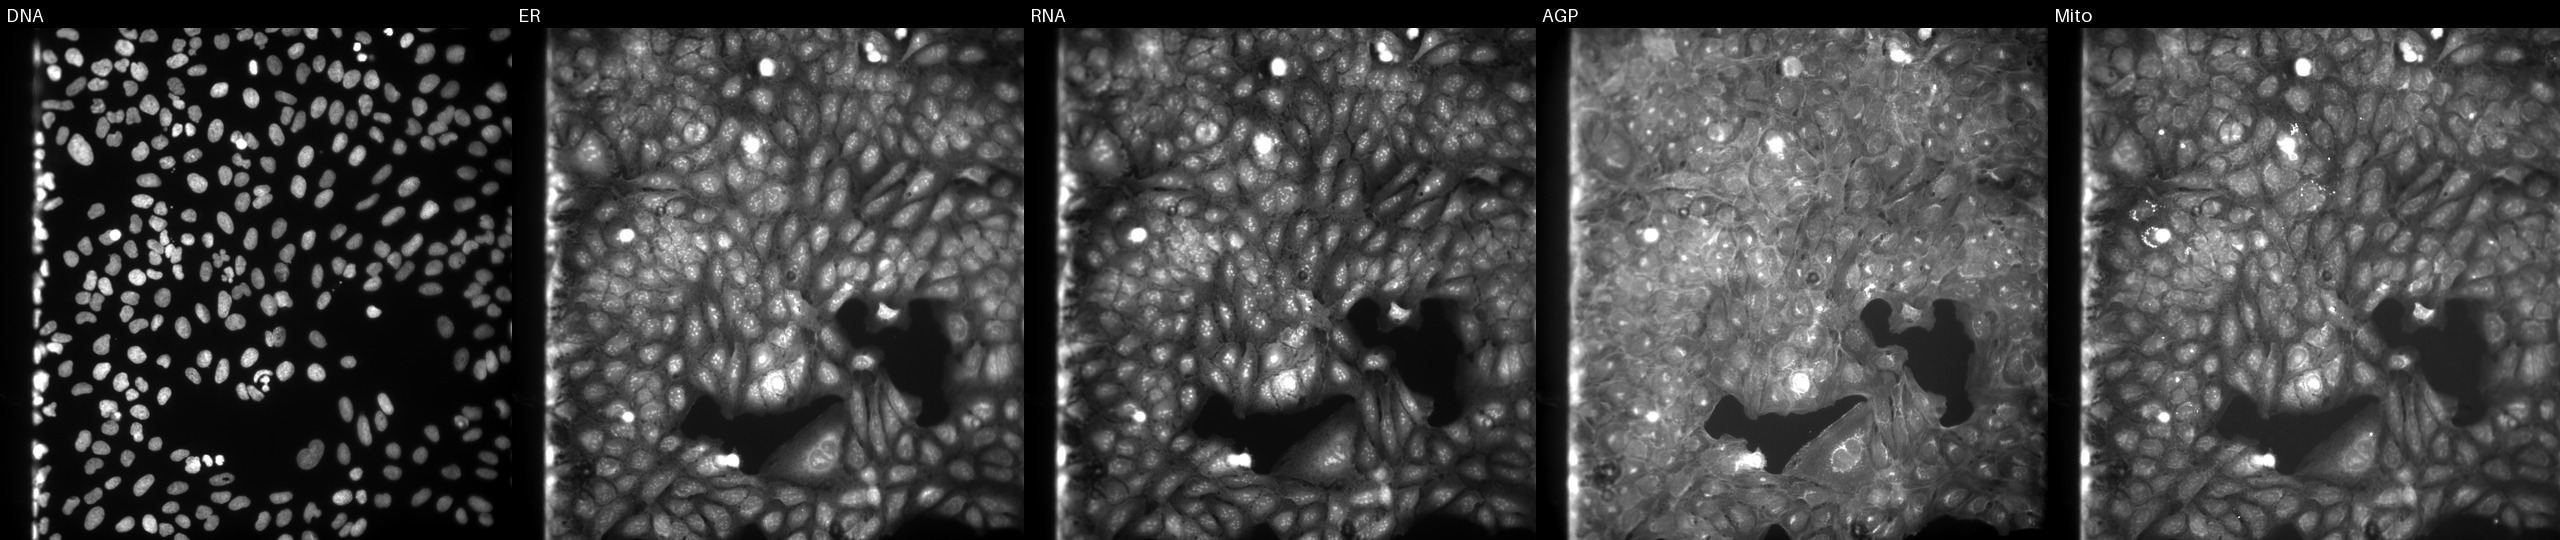
JUMP Cell Painting — COMPOUND plate. U2OS cells treated with DMSO vehicle only (negative control). Panels show, left to right, Hoechst 33342, concanavalin A, SYTO 14, phalloidin and WGA, MitoTracker. Source 9, plate GR00003381, well A02.